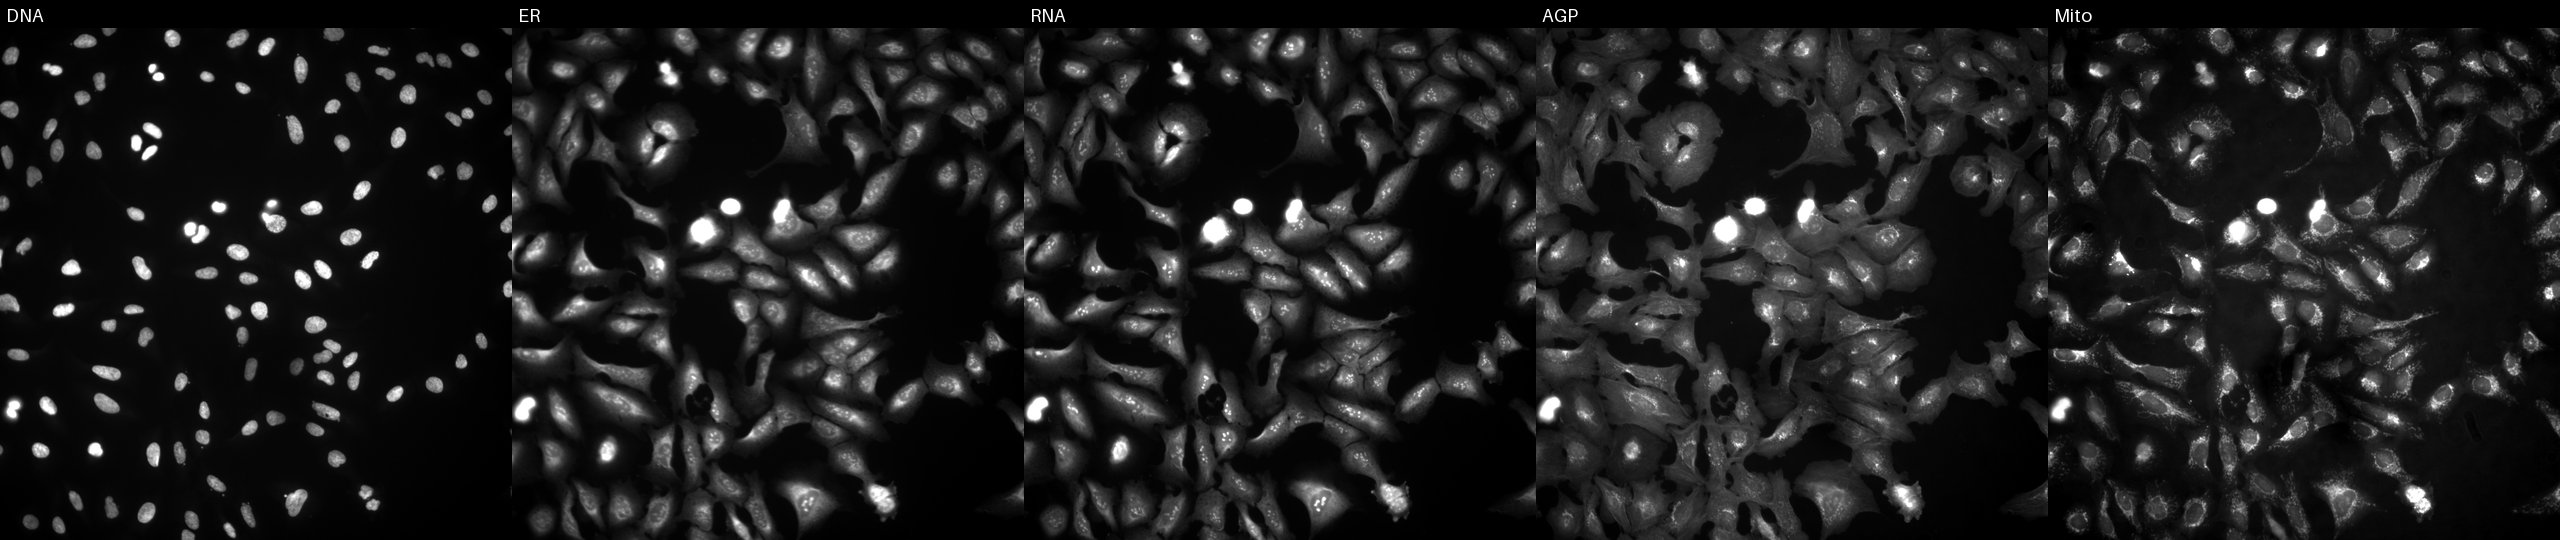
U2OS cells, Cell Painting assay, transduced with a failed ORF construct (JUMP BAD CONSTRUCT marker) (JUMP id JCP2022_900001). The five panels, left to right, show Hoechst 33342, concanavalin A, SYTO 14, phalloidin and WGA, MitoTracker. Each panel is percentile-stretched 16-bit fluorescence.